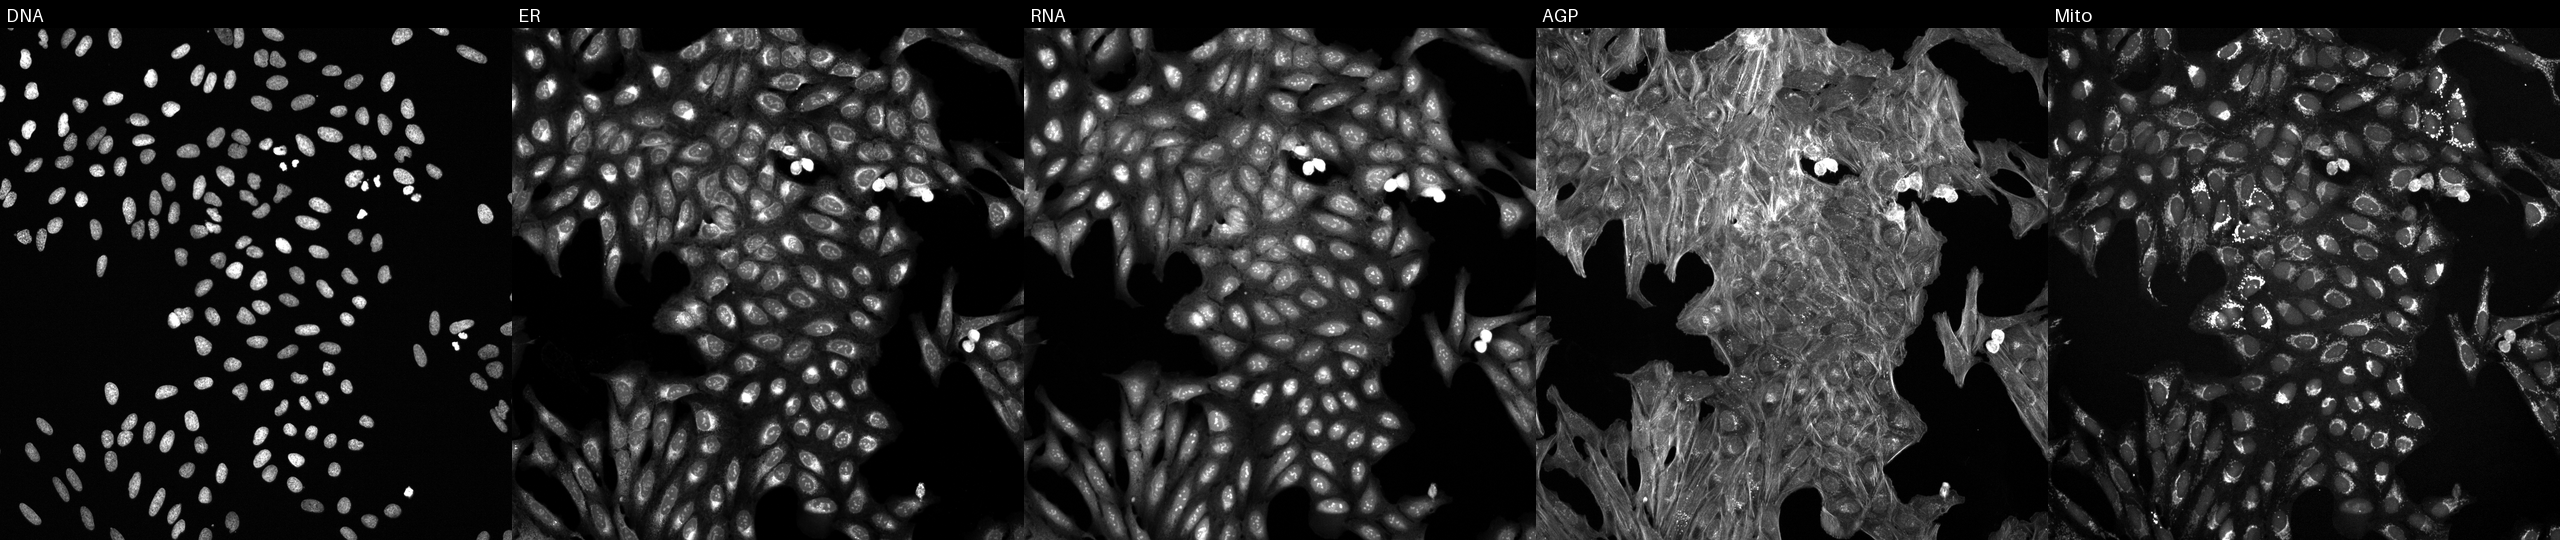
Channels (left→right): Hoechst 33342, concanavalin A, SYTO 14, phalloidin and WGA, MitoTracker. U2OS osteosarcoma cells treated with a small-molecule compound (InChIKey LVHMUCCSUNCROO-UHFFFAOYSA-N). Cell Painting assay, JUMP-CP dataset.